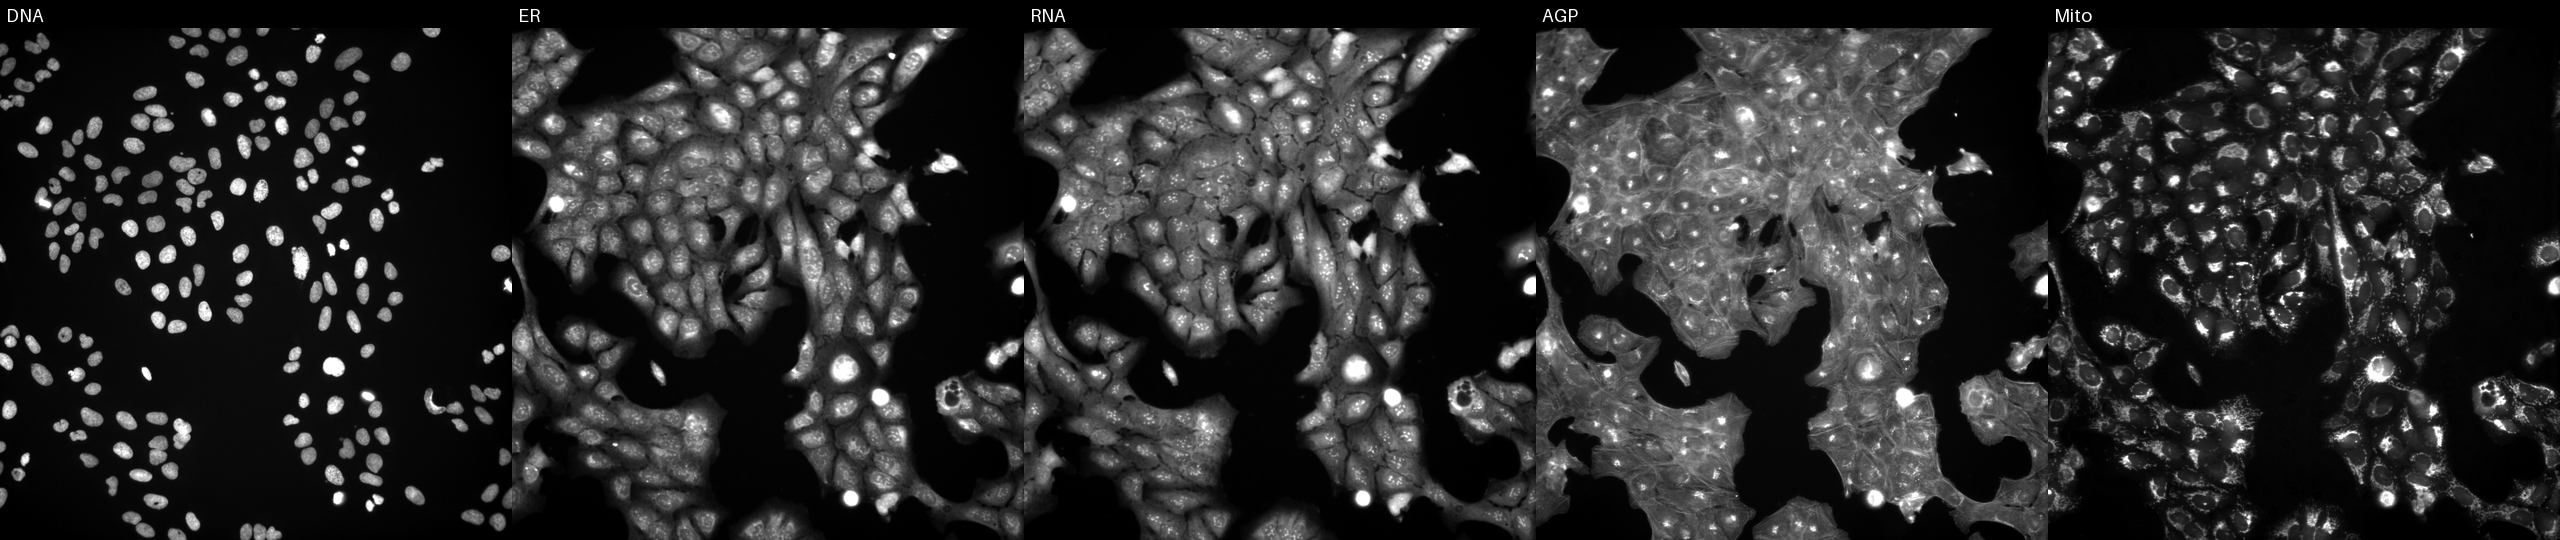
JUMP Cell Painting — TARGET2 plate. U2OS cells treated with a small-molecule compound (InChIKey QTBWCSQGBMPECM-UHFFFAOYSA-N) (JUMP id JCP2022_075694). Panels show, left to right, DNA, ER, RNA, AGP, and Mito. Source 3, plate JCPQC051, well K10.